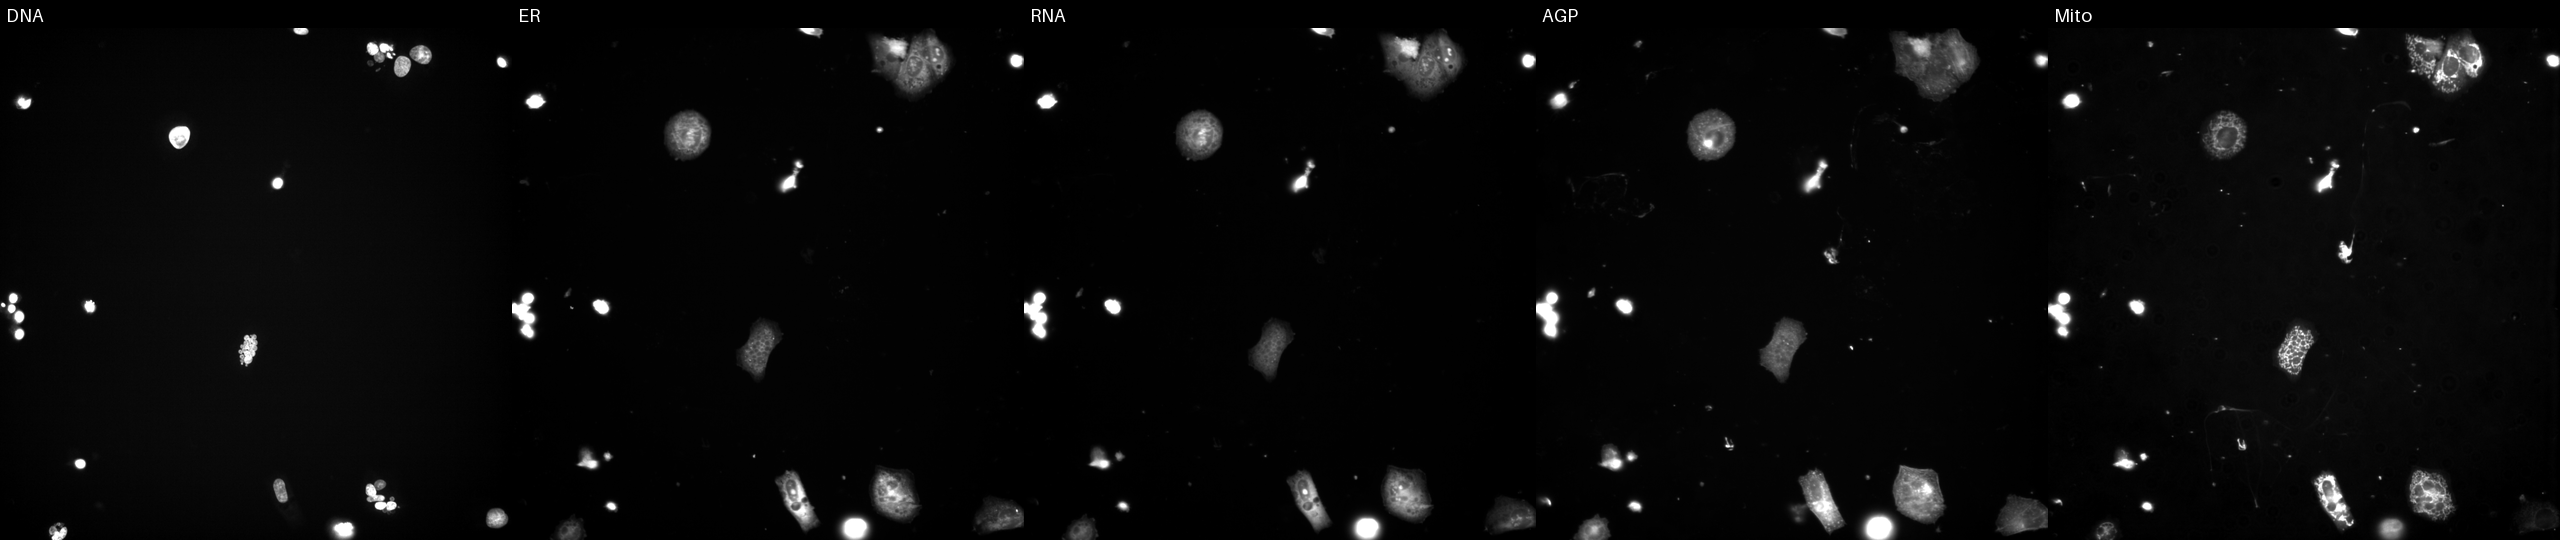
Five-channel Cell Painting image of U2OS cells perturbed with a small-molecule compound (InChIKey VSVFLGPUZJTBSD-UHFFFAOYSA-N) (JUMP id JCP2022_096054). From left to right: DNA, ER, RNA, AGP, and Mito.